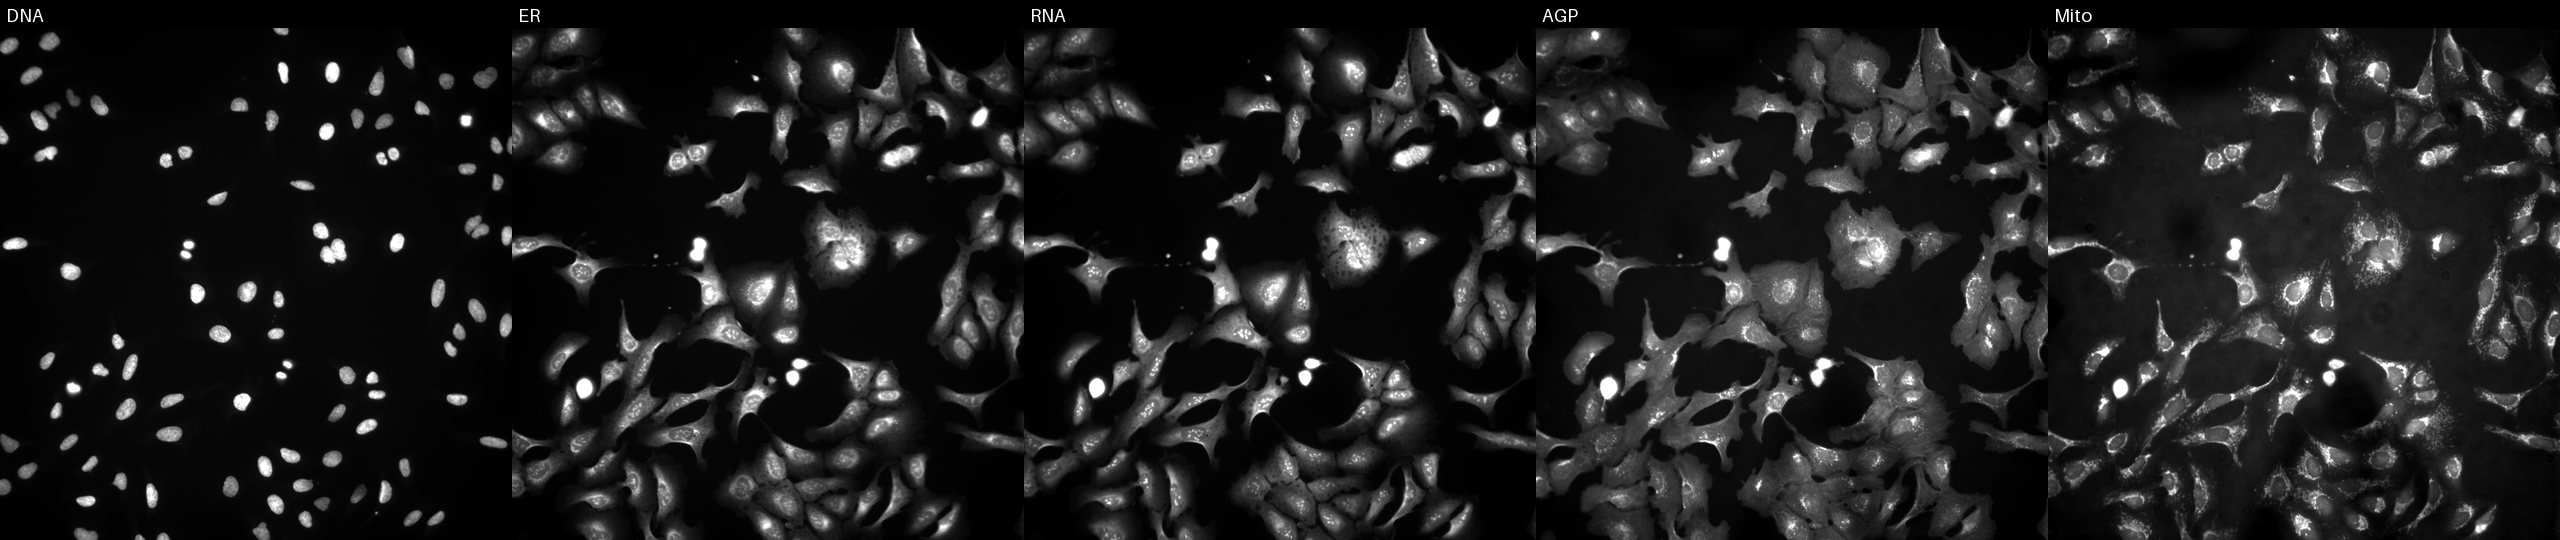
JUMP Cell Painting — ORF plate. U2OS cells overexpressing TUBGCP4 via ORF transduction. Panels show, left to right, DNA (nuclei); ER (endoplasmic reticulum); RNA (nucleoli and cytoplasmic RNA); AGP (actin cytoskeleton, Golgi, and plasma membrane); Mito (mitochondria). Source 4, plate BR00121543, well N23.